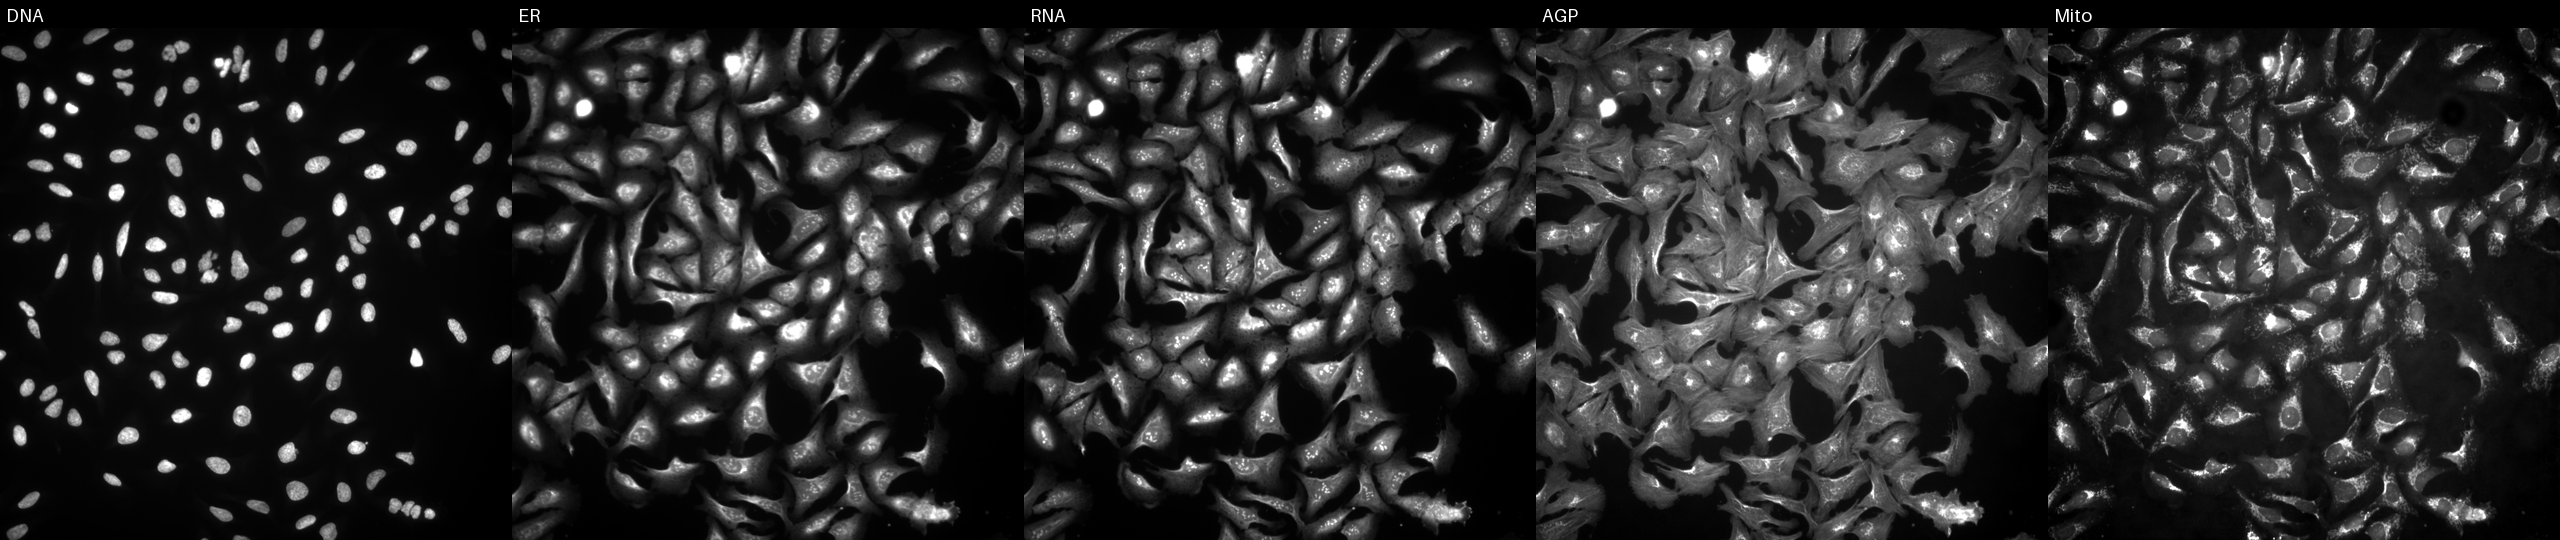
Five-channel Cell Painting image of U2OS cells with RGS2 overexpressed (ORF). Channels (left→right): DNA (nuclei); ER (endoplasmic reticulum); RNA (nucleoli and cytoplasmic RNA); AGP (actin cytoskeleton, Golgi, and plasma membrane); Mito (mitochondria).